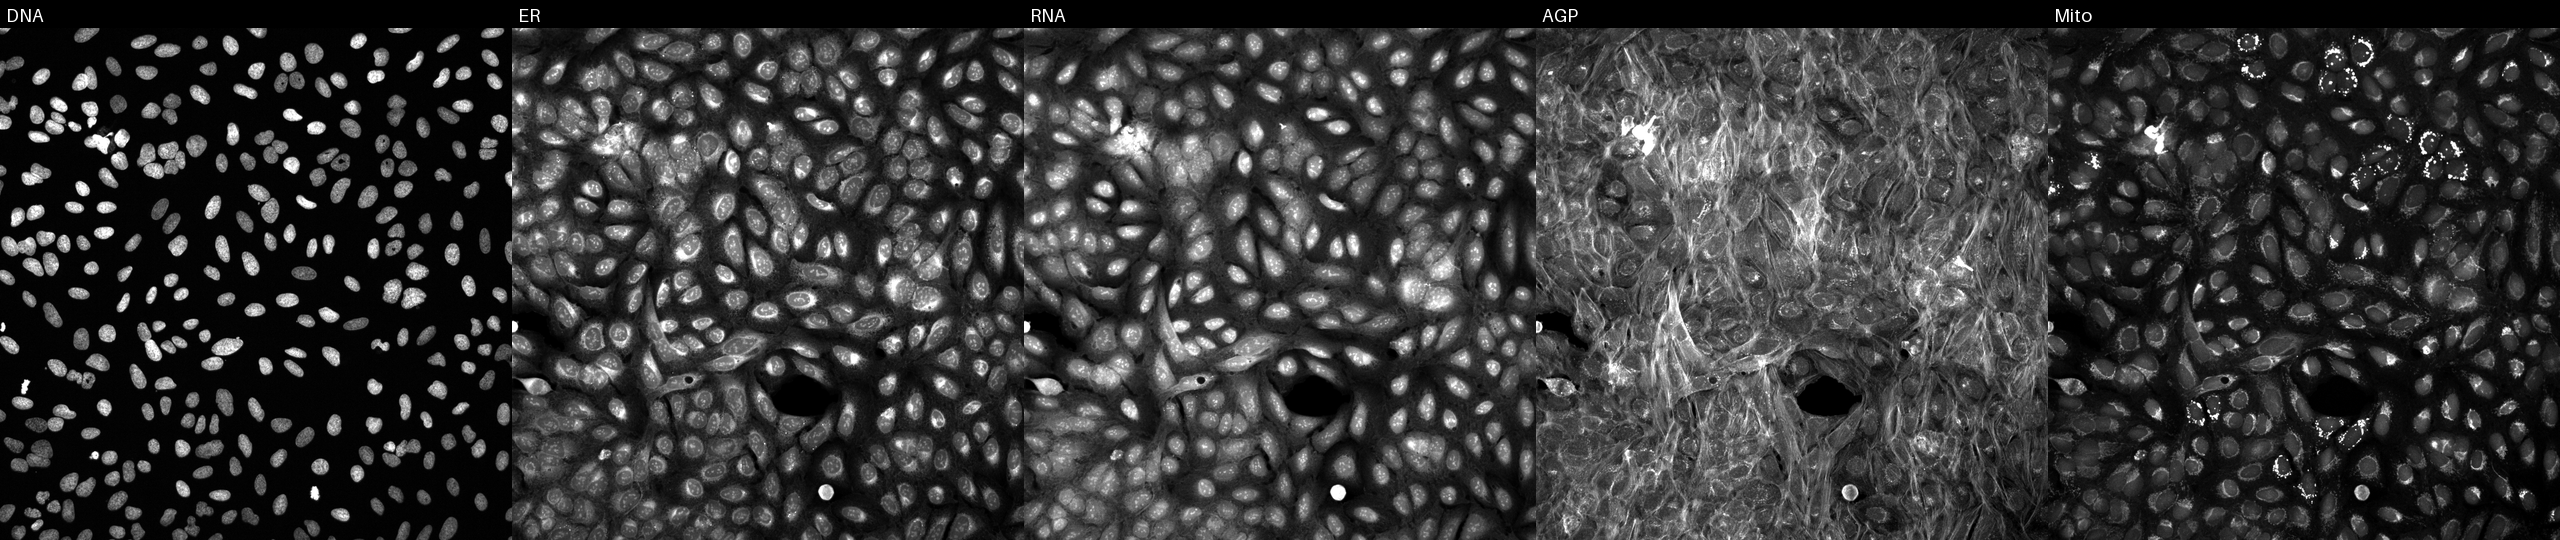
U2OS cells, Cell Painting assay, exposed to DMSO alone as a negative control (JUMP id JCP2022_033924). Panels show, left to right, DNA, ER, RNA, AGP, and Mito. Each panel is percentile-stretched 16-bit fluorescence.